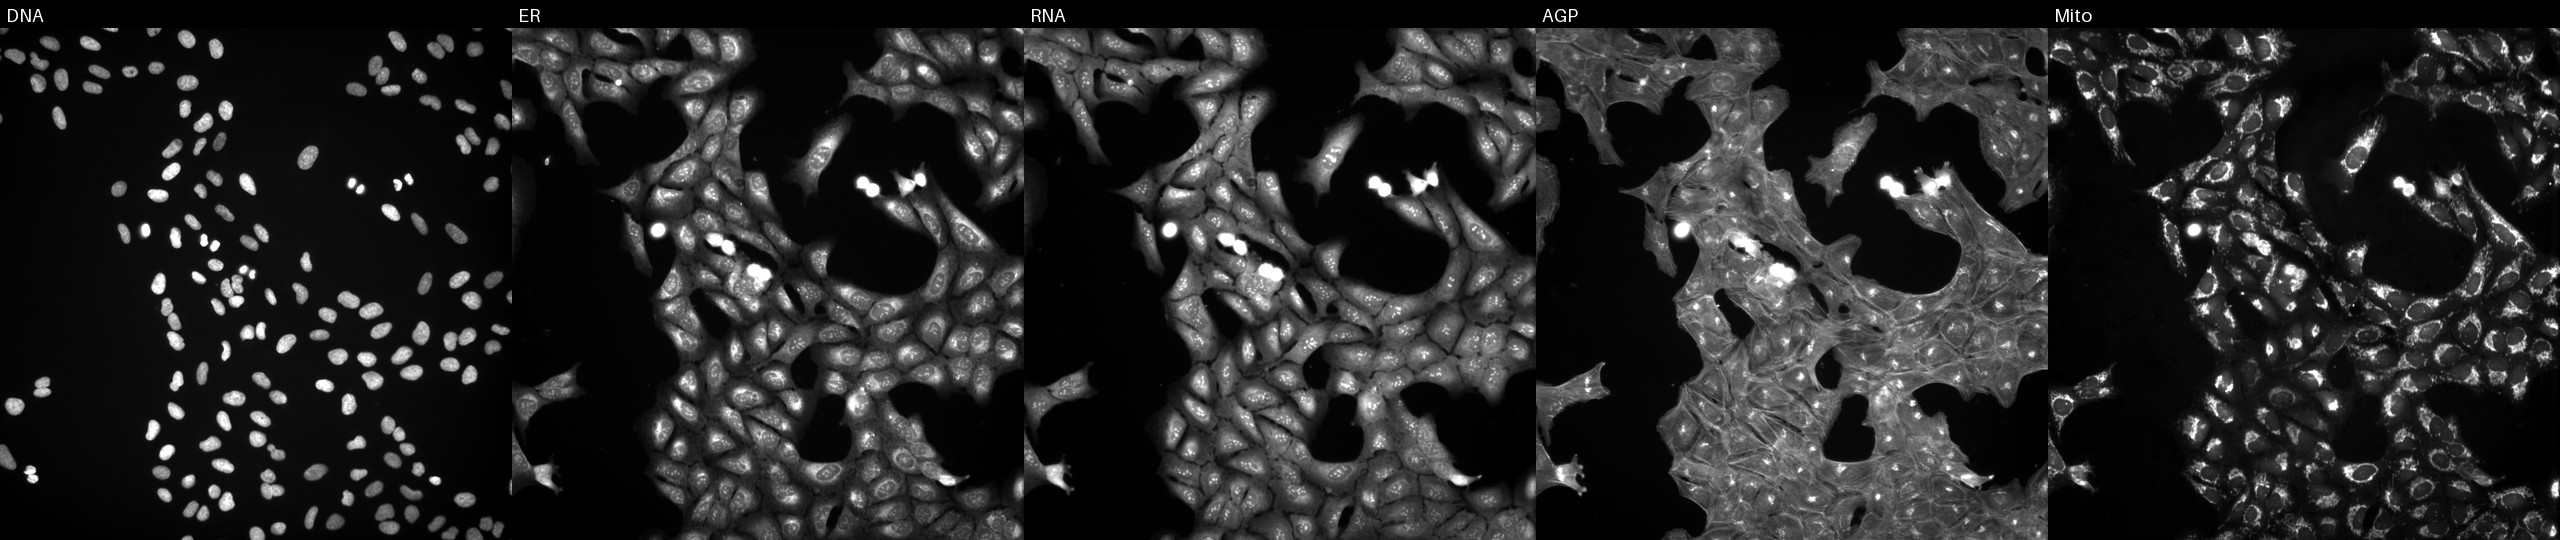
Five-channel Cell Painting image of U2OS cells treated with a small-molecule compound (JUMP id JCP2022_056730). From left to right: Hoechst 33342, concanavalin A, SYTO 14, phalloidin and WGA, MitoTracker.